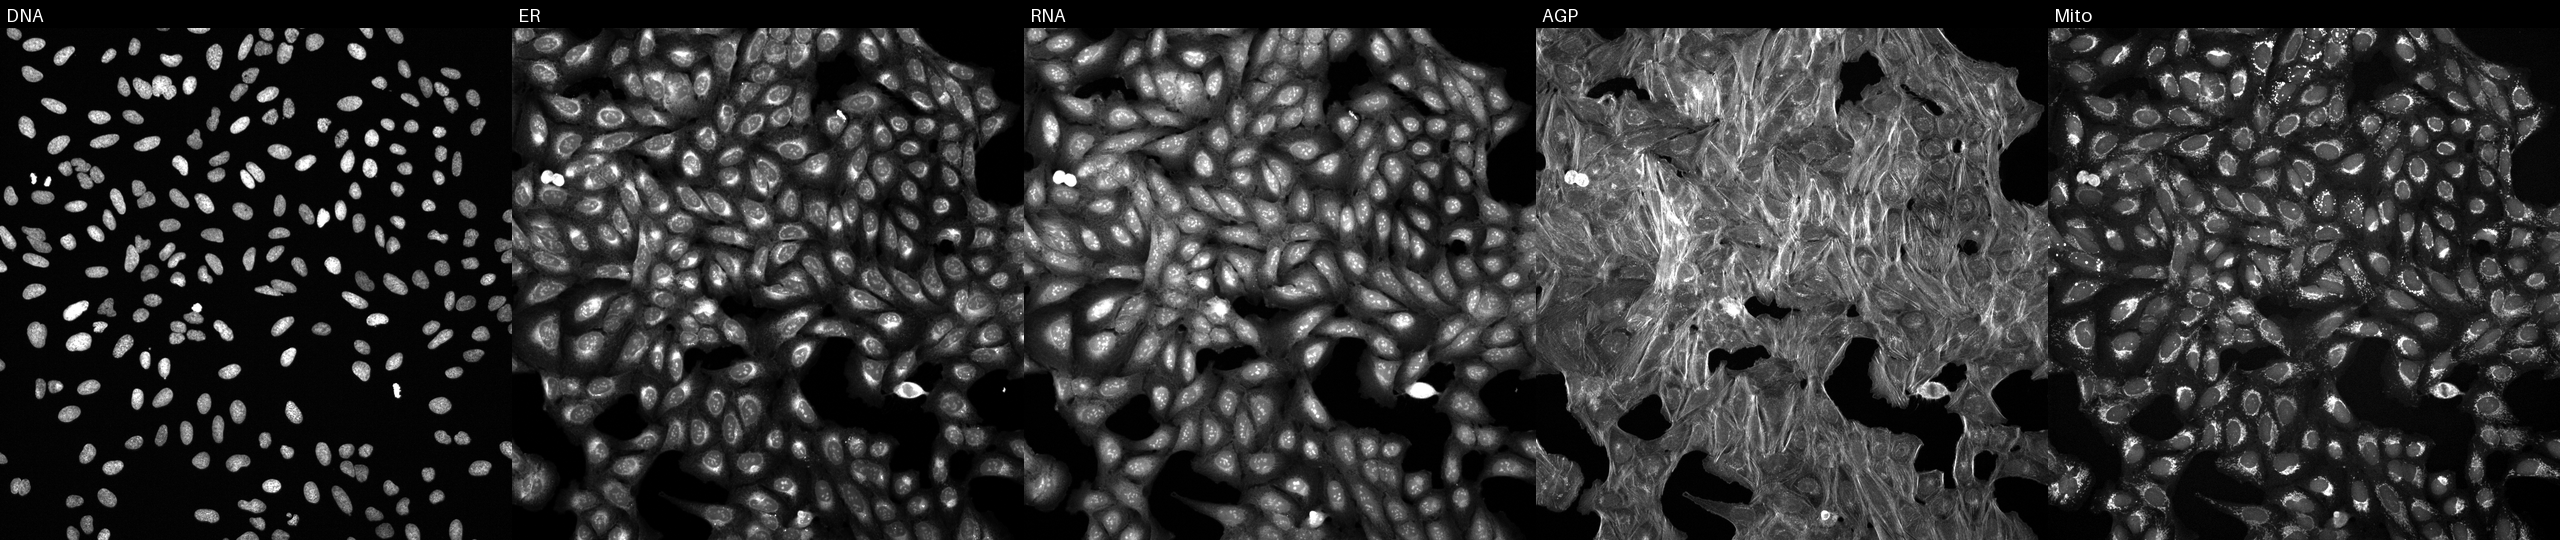
The five panels, left to right, show Hoechst 33342, concanavalin A, SYTO 14, phalloidin and WGA, MitoTracker. U2OS osteosarcoma cells treated with a small-molecule compound. Cell Painting assay, JUMP-CP dataset.